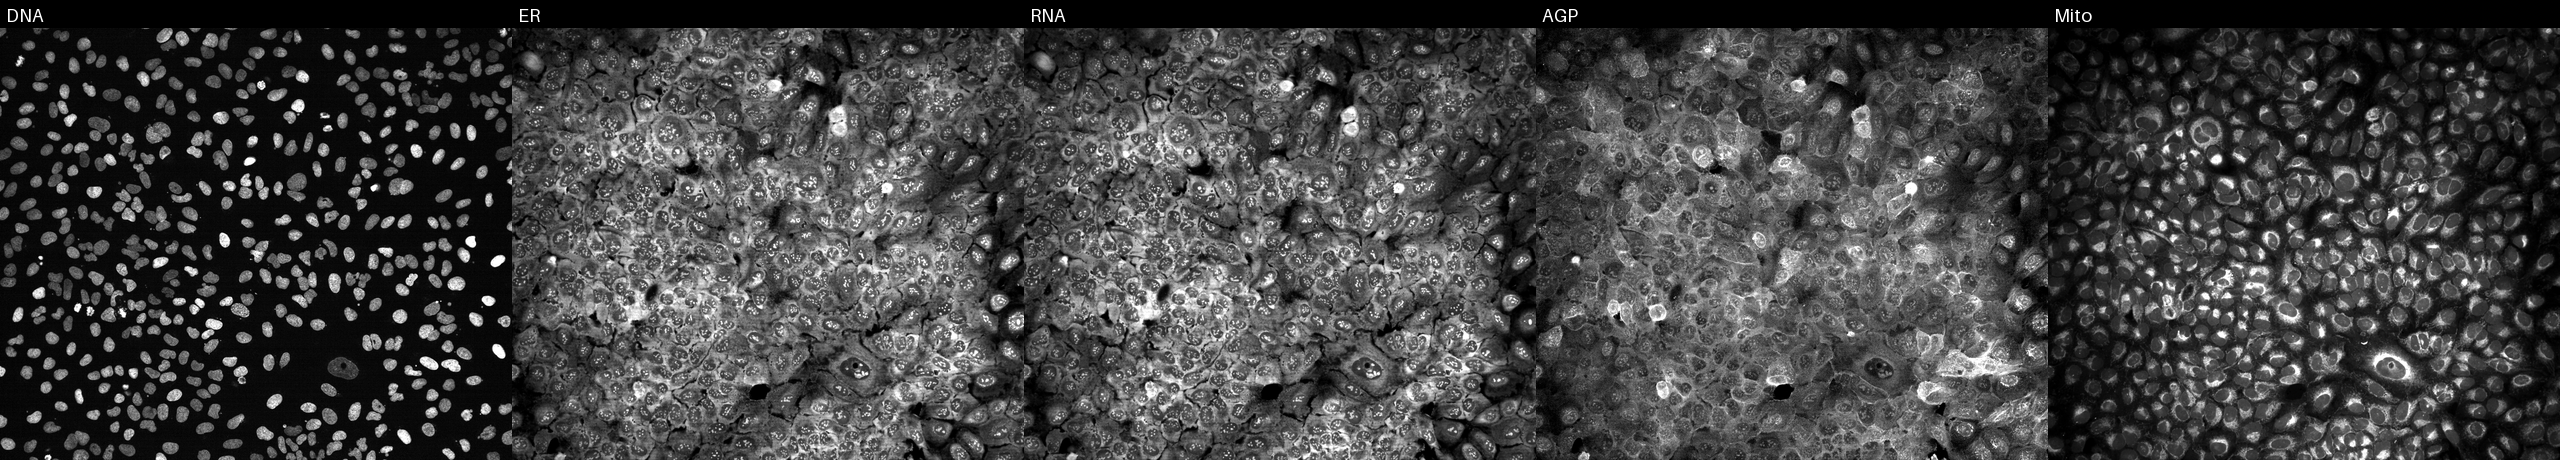
JUMP Cell Painting — CRISPR plate. U2OS cells following CRISPR knockout of ADAD1 (JUMP id JCP2022_800164). Channels (left→right): DNA (nuclei); ER (endoplasmic reticulum); RNA (nucleoli and cytoplasmic RNA); AGP (actin cytoskeleton, Golgi, and plasma membrane); Mito (mitochondria).